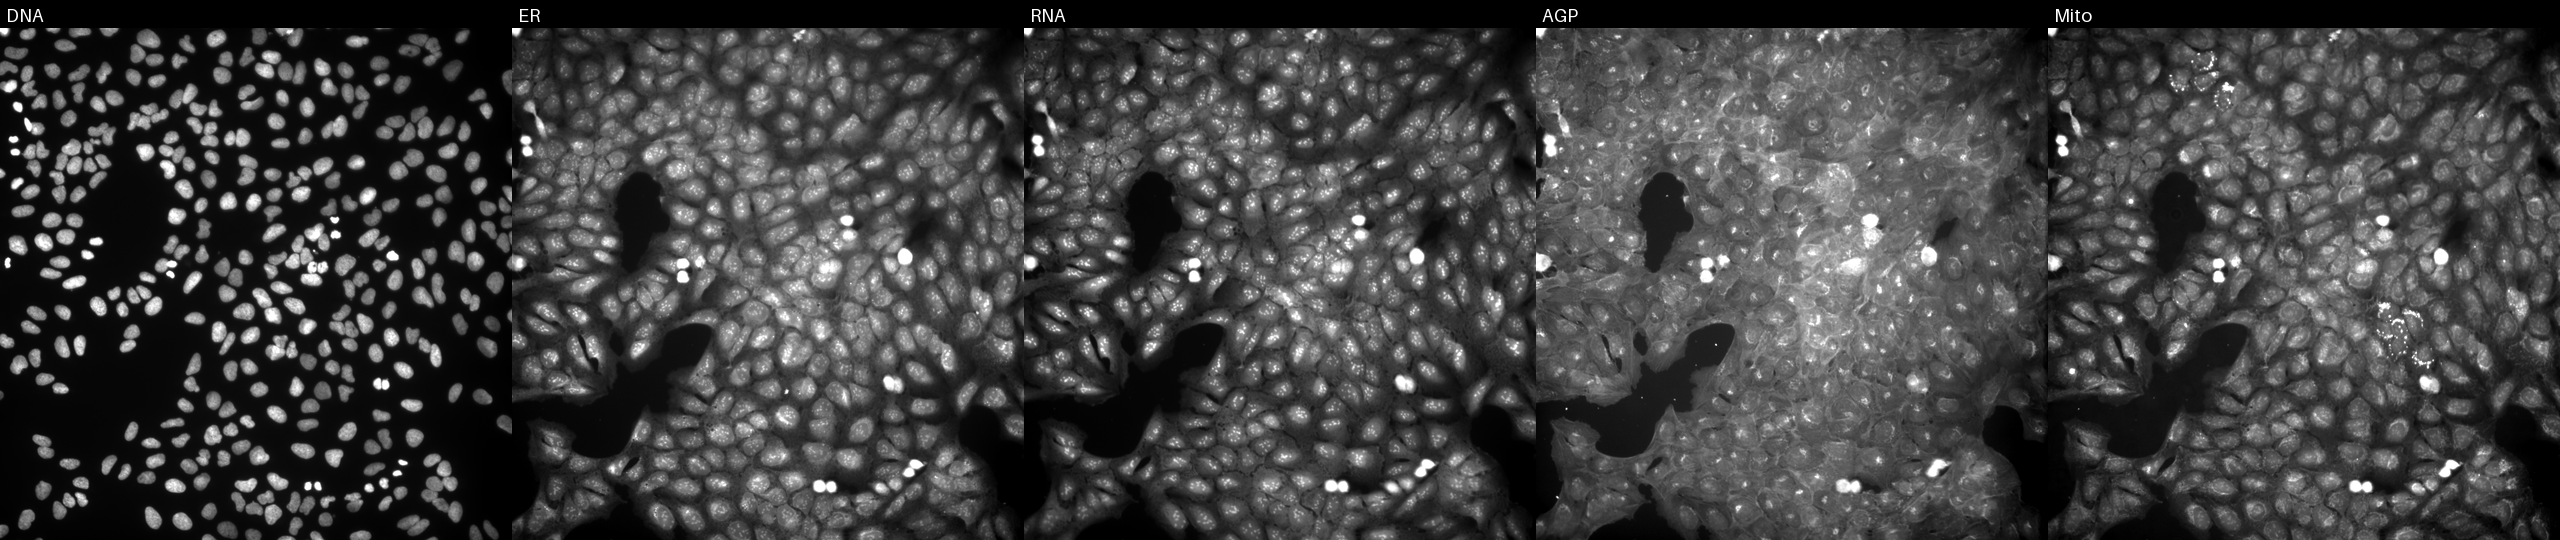
Channels (left→right): DNA, ER, RNA, AGP, and Mito. U2OS osteosarcoma cells perturbed with a small-molecule compound (InChIKey RZZOCRPOZNQGBC-UHFFFAOYSA-N) (JUMP id JCP2022_081822). Cell Painting assay, JUMP-CP dataset. Source 9, plate GR00003382, well R28.